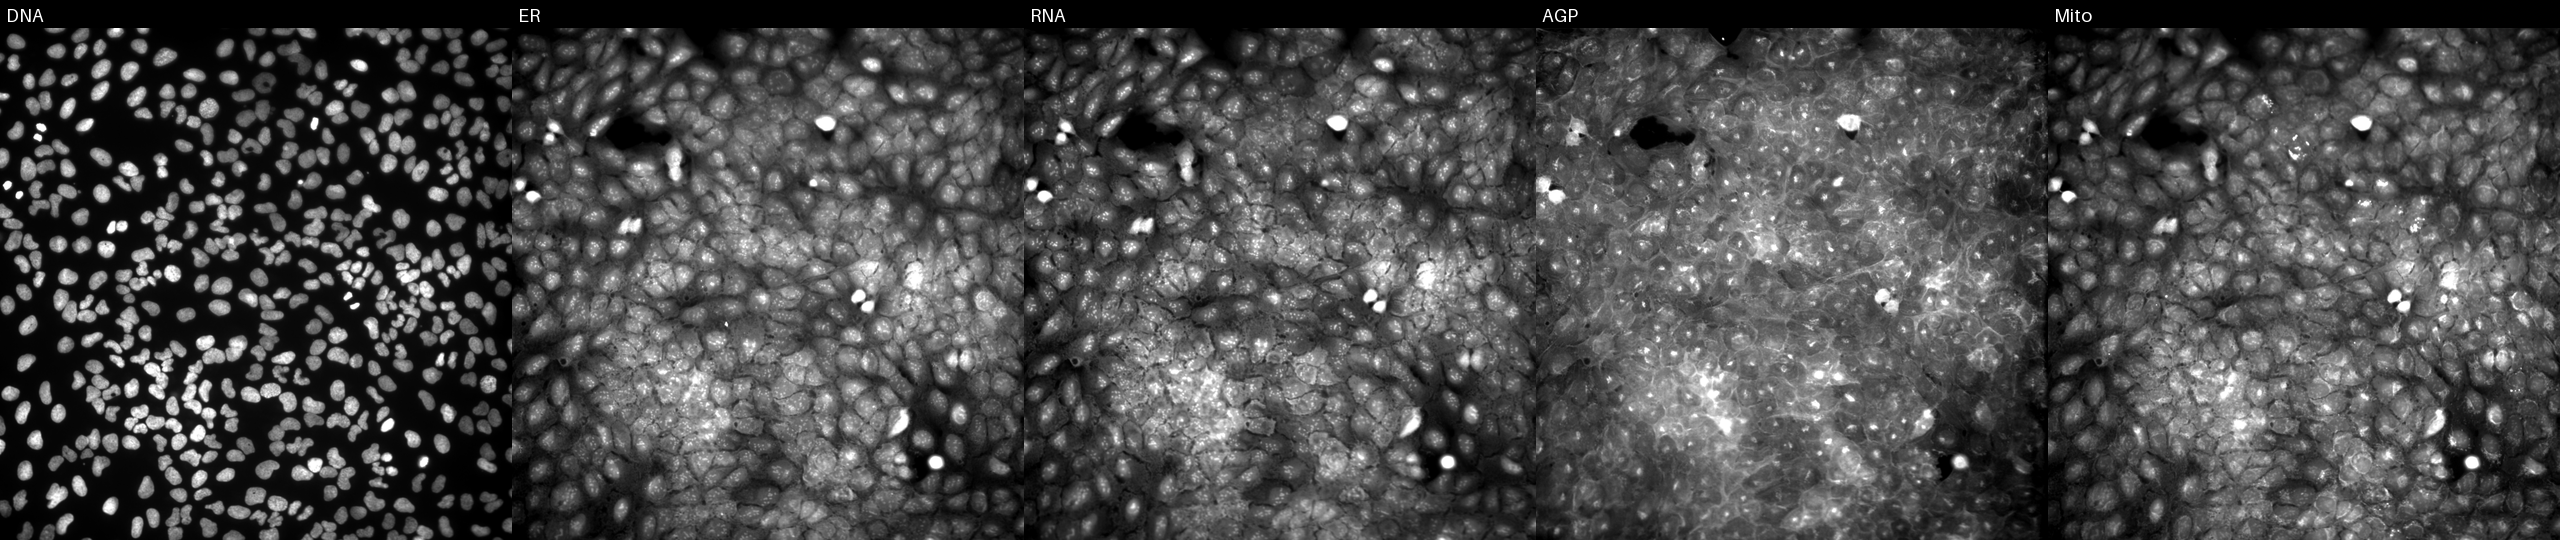
Five-channel Cell Painting image of U2OS cells exposed to DMSO alone as a negative control. The five panels, left to right, show Hoechst 33342, concanavalin A, SYTO 14, phalloidin and WGA, MitoTracker. Source 9, plate GR00003382, well Z26.